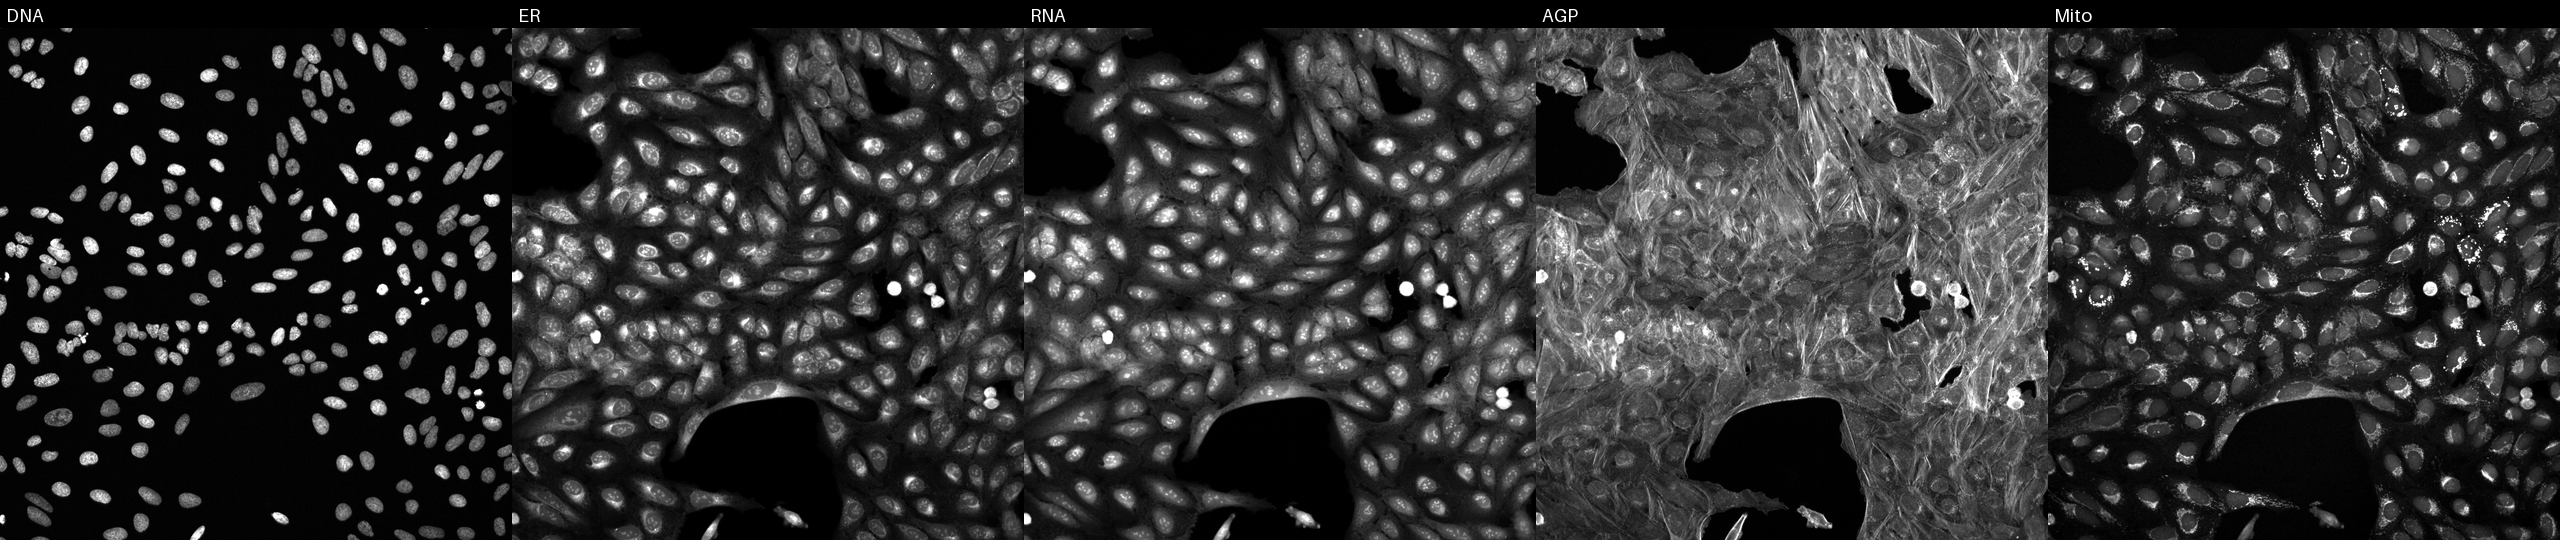
Five-channel Cell Painting image of U2OS cells exposed to a small-molecule compound (InChIKey RATZLMXRALDSJW-UHFFFAOYSA-N) [SMILES: CCC1(C2=NCCN2)Cc2ccccc2O1]. Channels (left→right): DNA, ER, RNA, AGP, and Mito. Source 6, plate 110000293081, well P06.